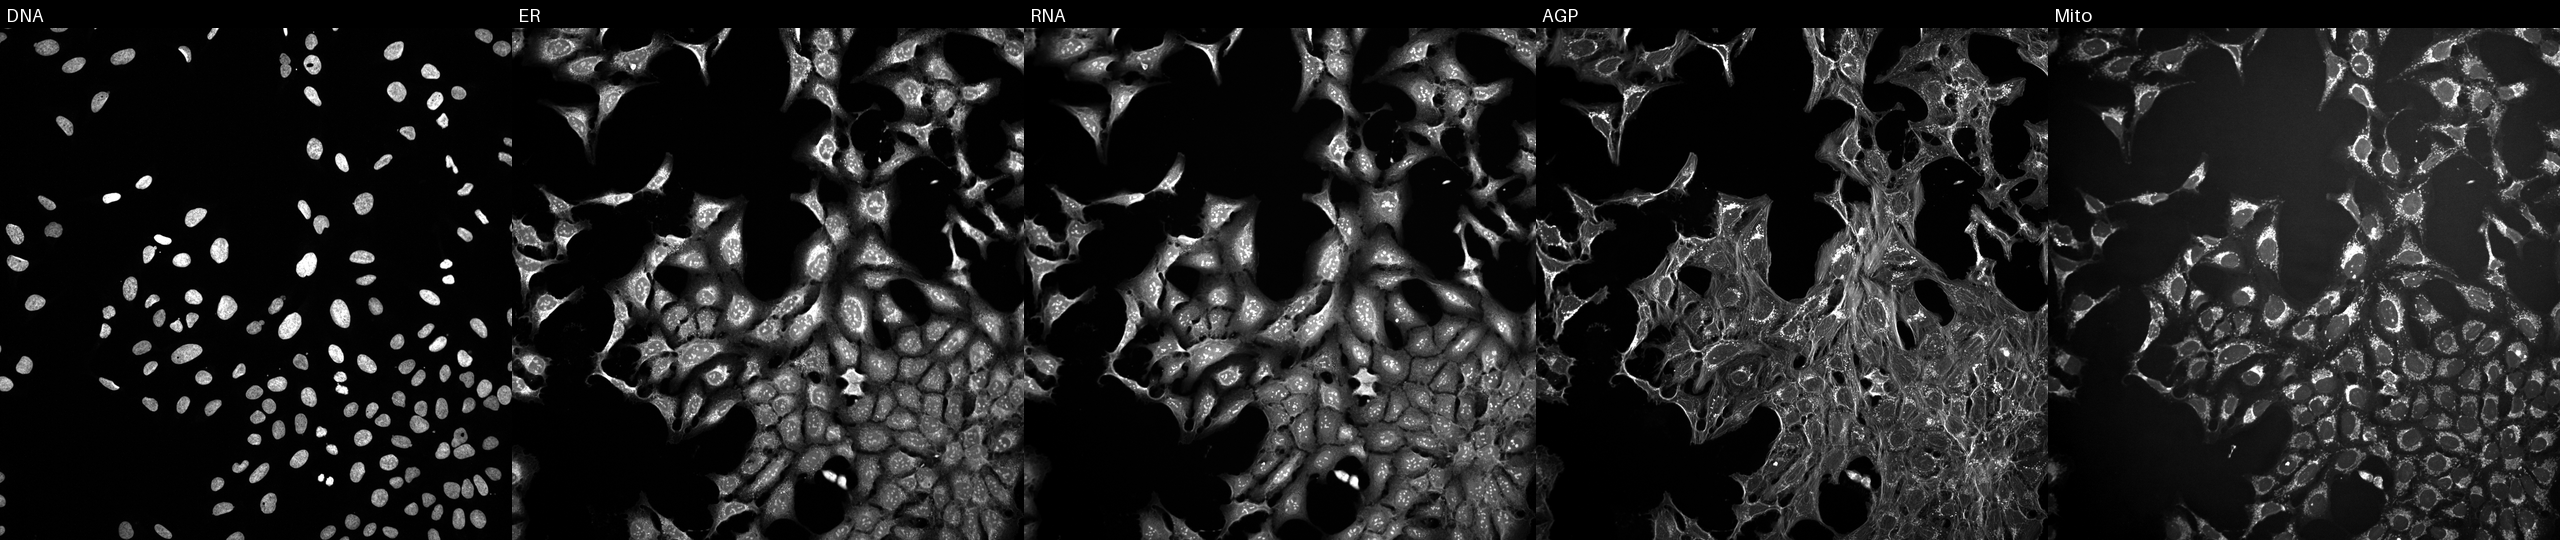
Channels (left→right): DNA, ER, RNA, AGP, and Mito. U2OS osteosarcoma cells exposed to a small-molecule compound [SMILES: COc1cc(N2CCN(C)CC2)ccc1N=c1nc(-c2cn(C)c3cnccc23)cc[nH]1] (JUMP id JCP2022_116560). Cell Painting assay, JUMP-CP dataset. Source 10, plate Dest210727-153003, well J09.